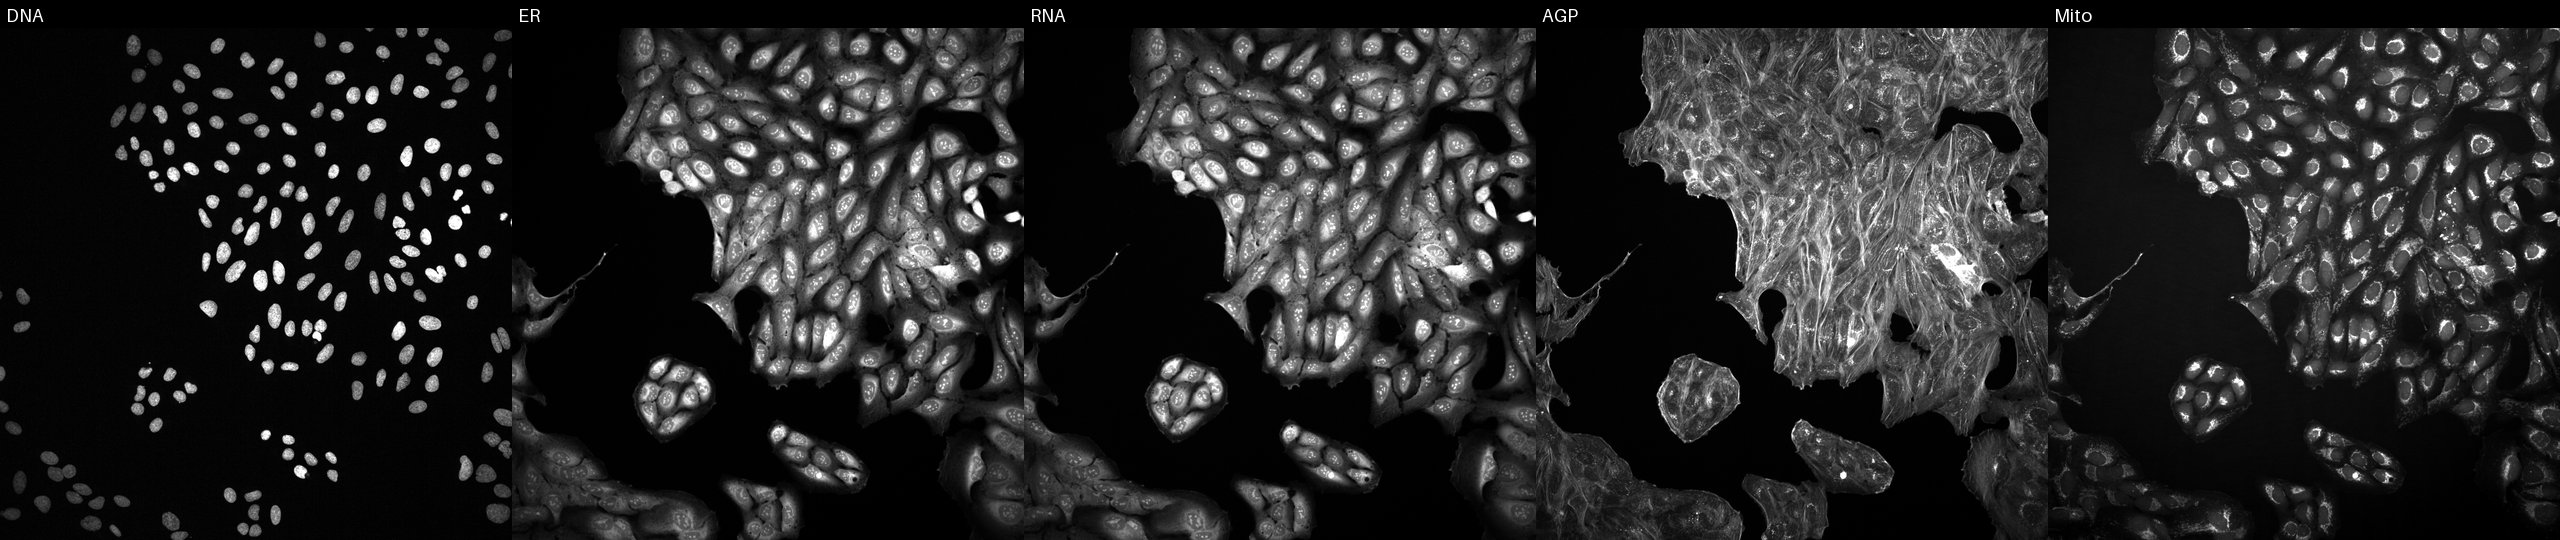
High-content fluorescence microscopy (Cell Painting). Cell line: U2OS. Perturbation: treated with a small-molecule compound (JUMP id JCP2022_028940). The five panels, left to right, show DNA (nuclei); ER (endoplasmic reticulum); RNA (nucleoli and cytoplasmic RNA); AGP (actin cytoskeleton, Golgi, and plasma membrane); Mito (mitochondria). Source 2, plate 1053597936, well E04.